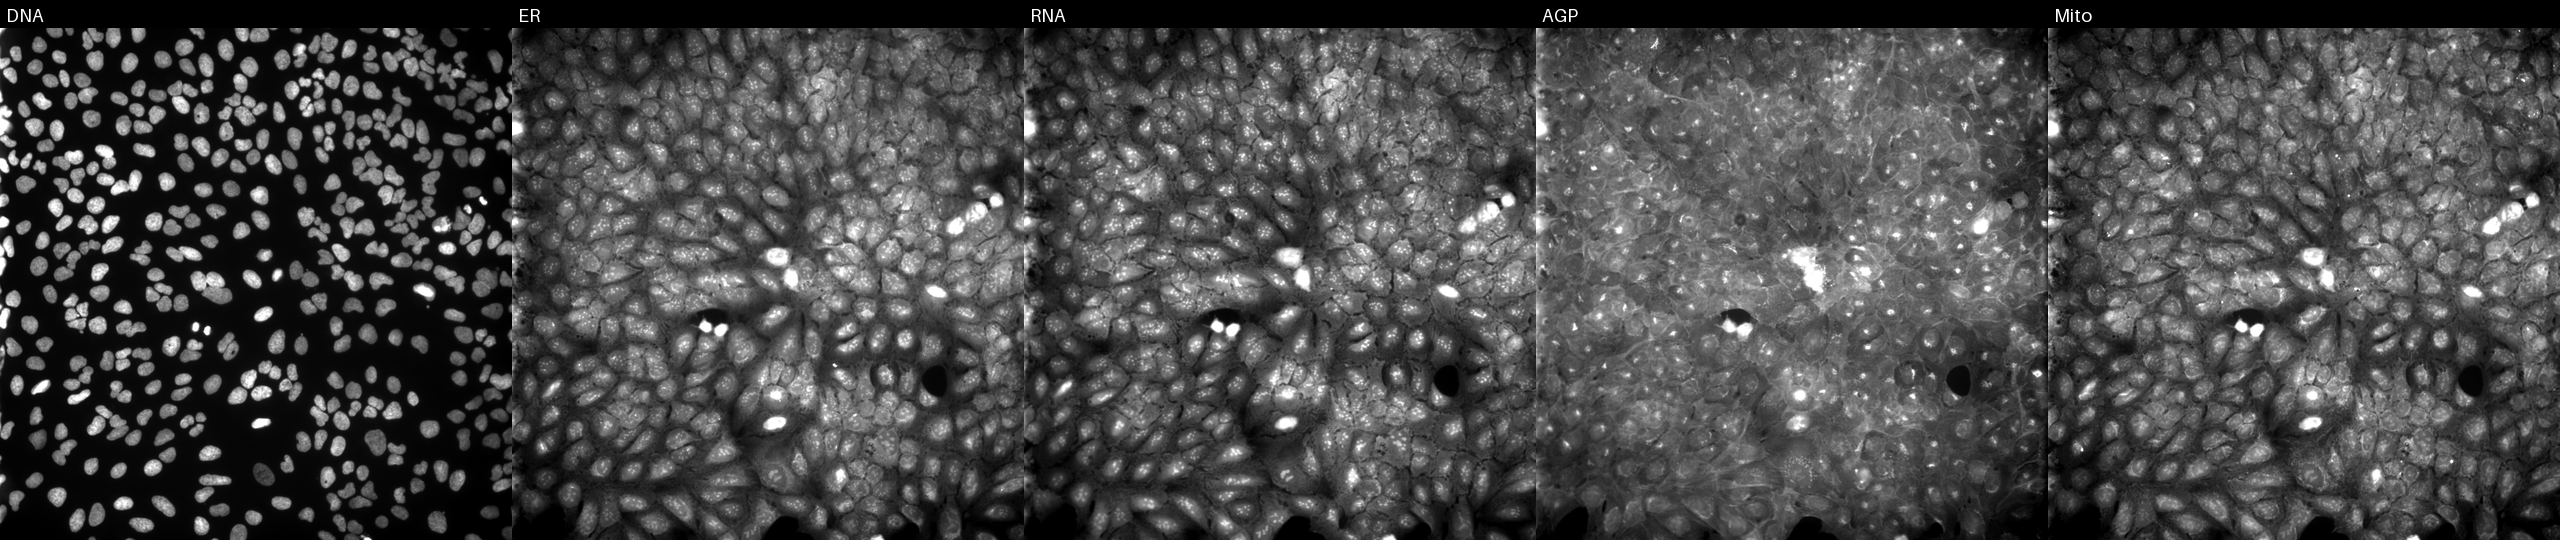
Five-channel Cell Painting image of U2OS cells perturbed with a small-molecule compound (InChIKey NTVPZEBRADKNLL-UHFFFAOYSA-N) [SMILES: Cc1n[nH]c(C)c1N1C(=O)c2cccc3c(N)ccc(c23)C1=O]. Channels (left→right): DNA (nuclei); ER (endoplasmic reticulum); RNA (nucleoli and cytoplasmic RNA); AGP (actin cytoskeleton, Golgi, and plasma membrane); Mito (mitochondria).